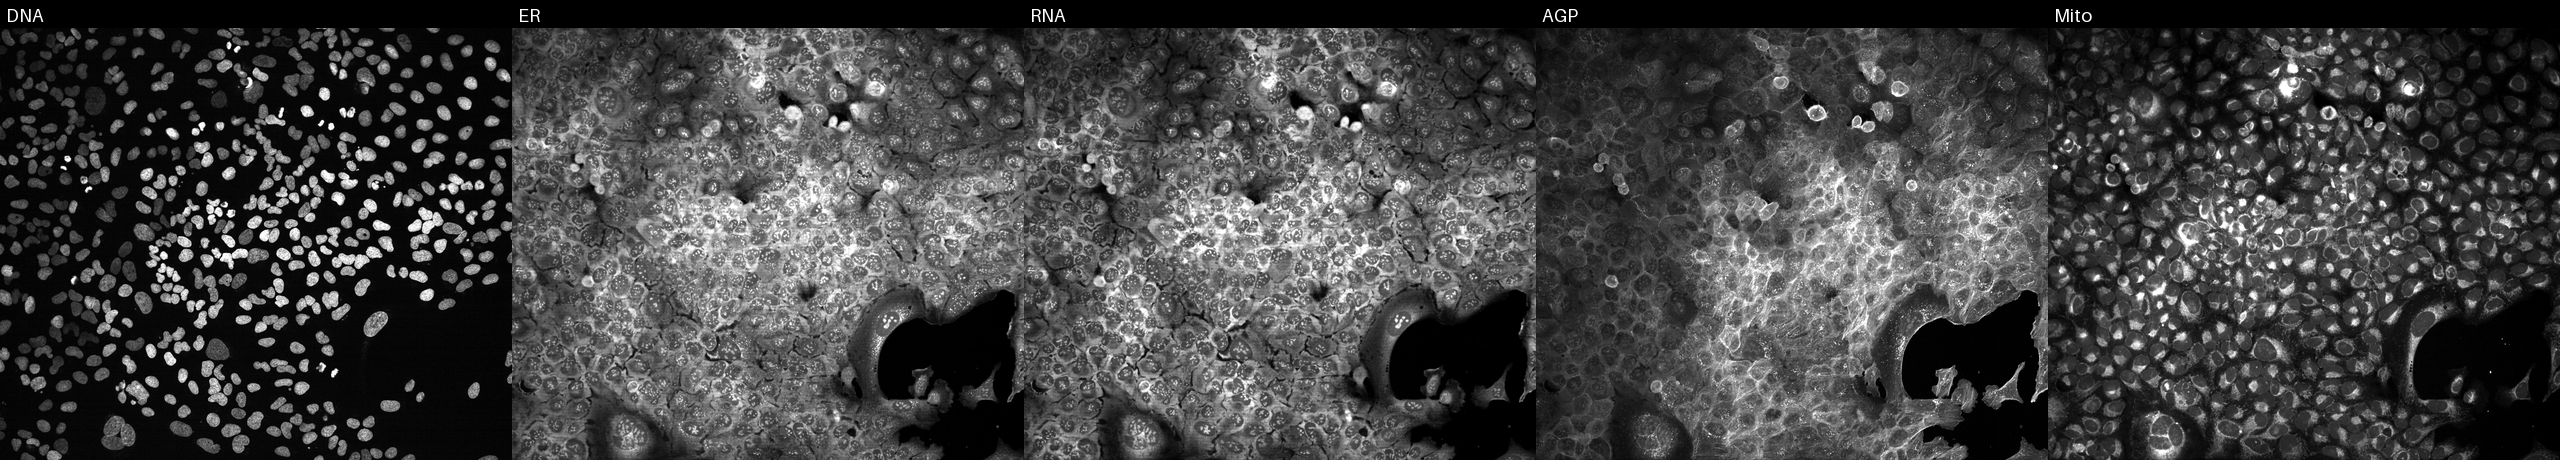
This image strip shows the five Cell Painting channels for a single field of U2OS cells CRISPR-edited to disrupt OTULIN (JUMP id JCP2022_804832). Panels show, left to right, DNA, ER, RNA, AGP, and Mito. Source 13, plate CP-CC9-R6-19, well O20.